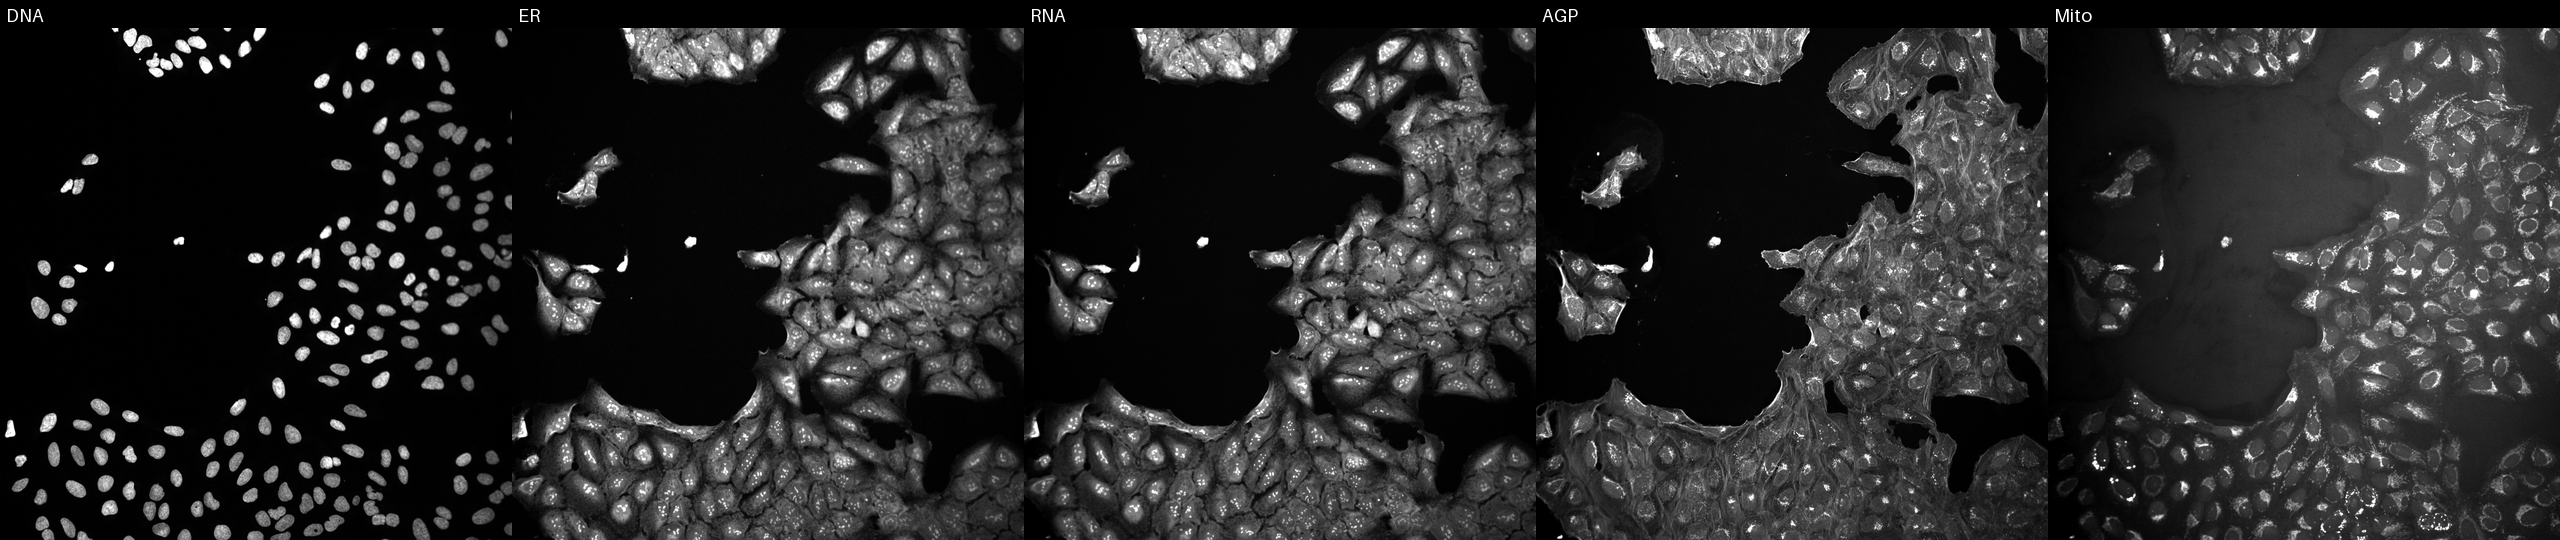
Five-channel Cell Painting image of U2OS cells in an empty control well (no perturbation) (JUMP id JCP2022_999999). The five panels, left to right, show DNA, ER, RNA, AGP, and Mito.